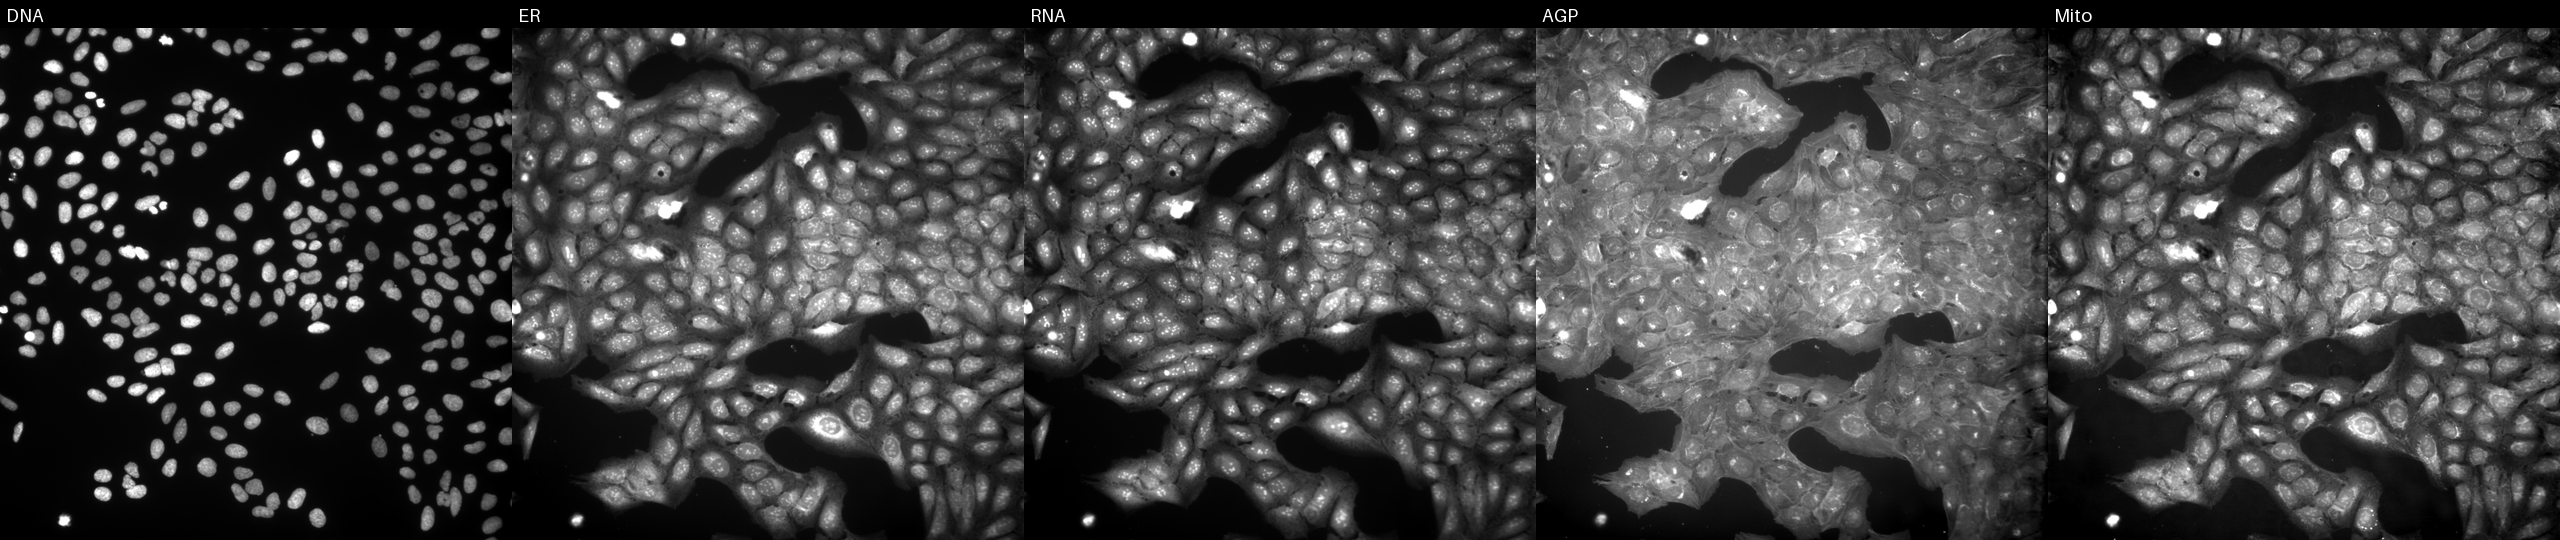
U2OS cells, Cell Painting assay, exposed to a small-molecule compound. From left to right: DNA (nuclei); ER (endoplasmic reticulum); RNA (nucleoli and cytoplasmic RNA); AGP (actin cytoskeleton, Golgi, and plasma membrane); Mito (mitochondria). Each panel is percentile-stretched 16-bit fluorescence. Source 9, plate GR00003381, well B28.